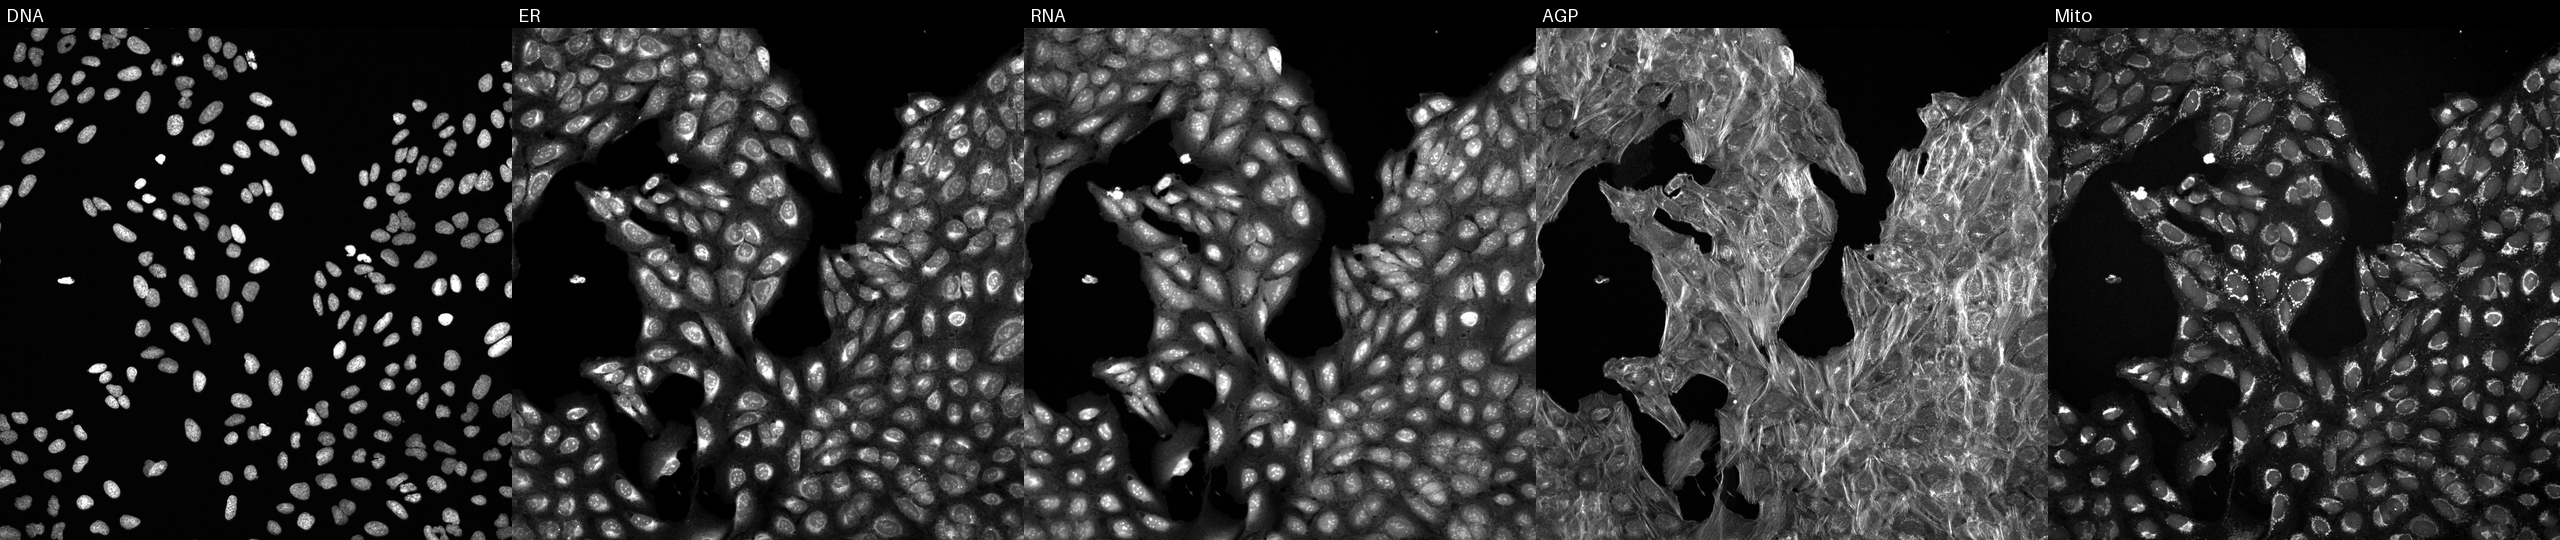
High-content fluorescence microscopy (Cell Painting). Cell line: U2OS. Perturbation: treated with a small-molecule compound. Panels show, left to right, DNA (nuclei); ER (endoplasmic reticulum); RNA (nucleoli and cytoplasmic RNA); AGP (actin cytoskeleton, Golgi, and plasma membrane); Mito (mitochondria). Source 6, plate 110000293083, well J05.